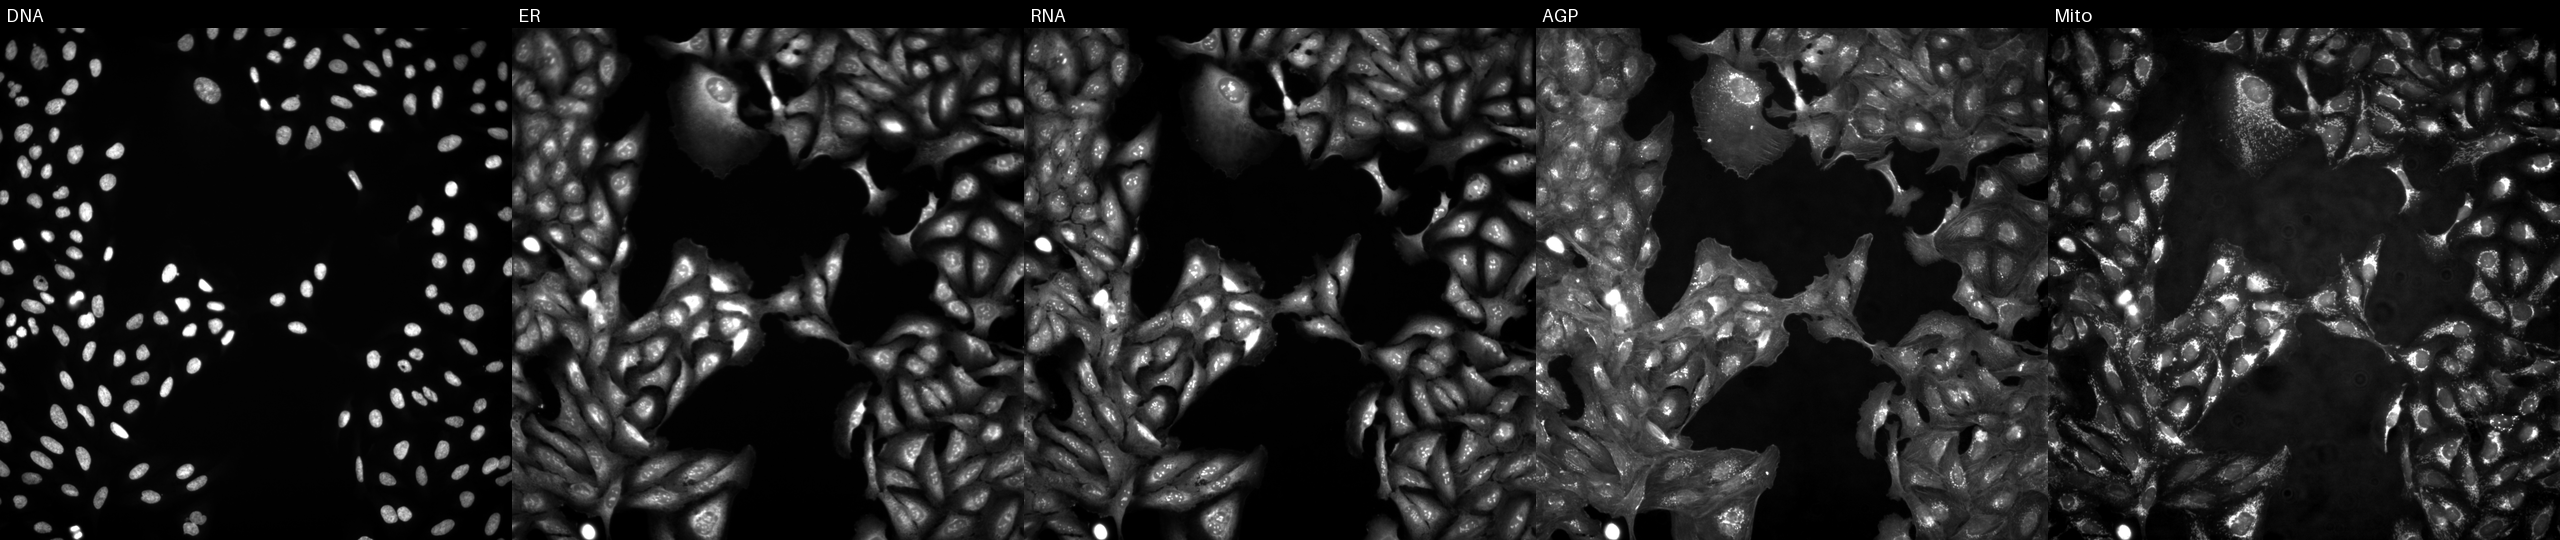
U2OS cells, Cell Painting assay, untreated (empty-well control). Panels show, left to right, DNA (nuclei); ER (endoplasmic reticulum); RNA (nucleoli and cytoplasmic RNA); AGP (actin cytoskeleton, Golgi, and plasma membrane); Mito (mitochondria). Each panel is percentile-stretched 16-bit fluorescence.